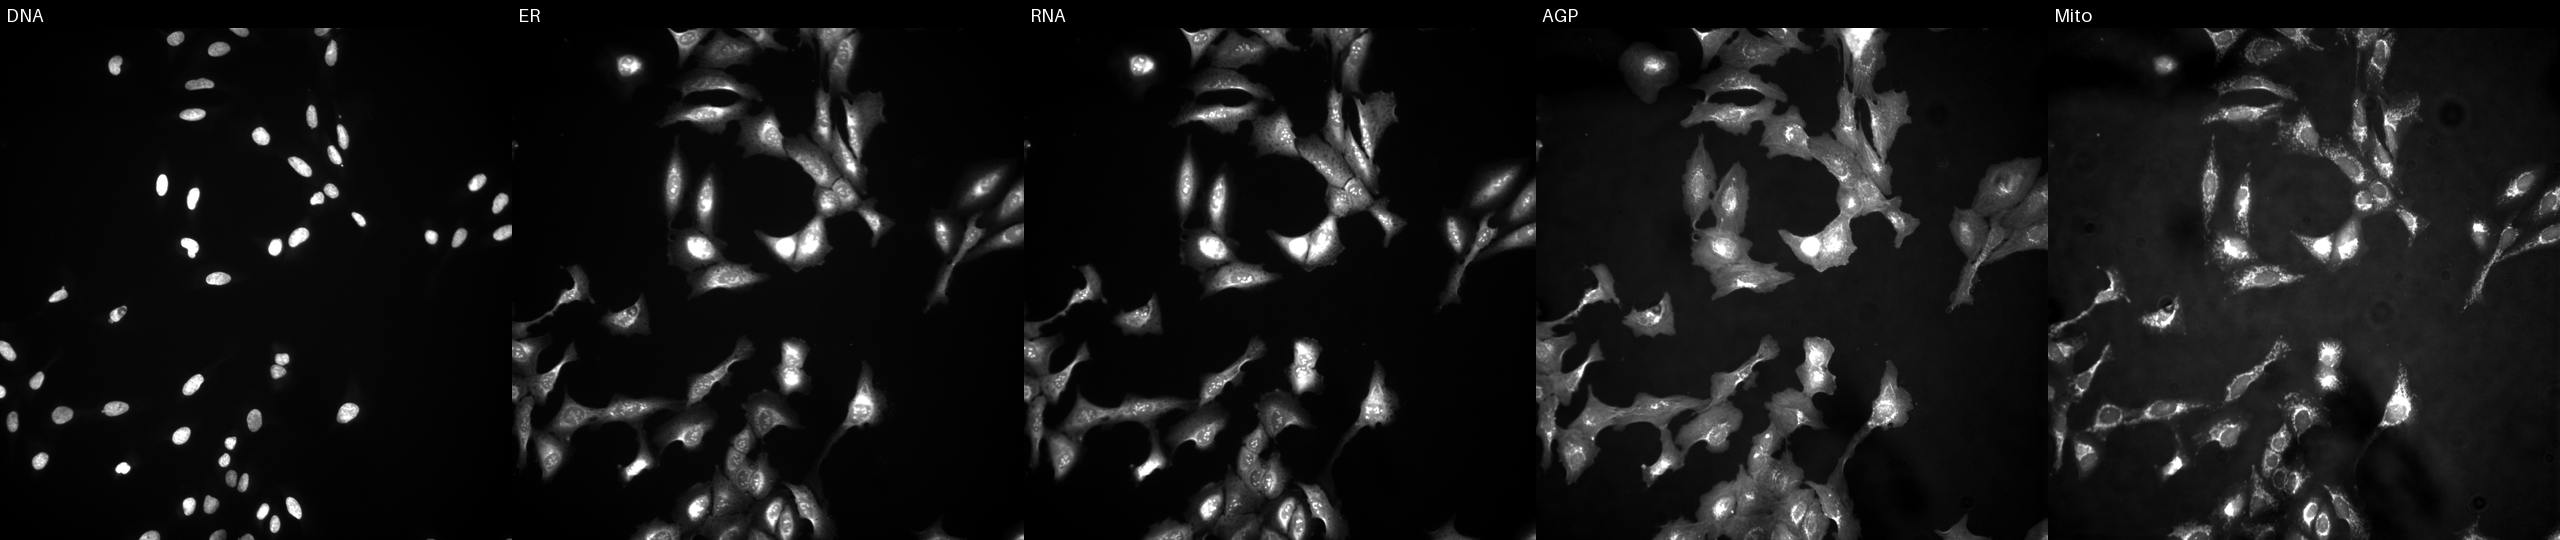
U2OS cells, Cell Painting assay, with ARAF overexpressed (ORF) (JUMP id JCP2022_912879). Panels show, left to right, DNA, ER, RNA, AGP, and Mito. Each panel is percentile-stretched 16-bit fluorescence.